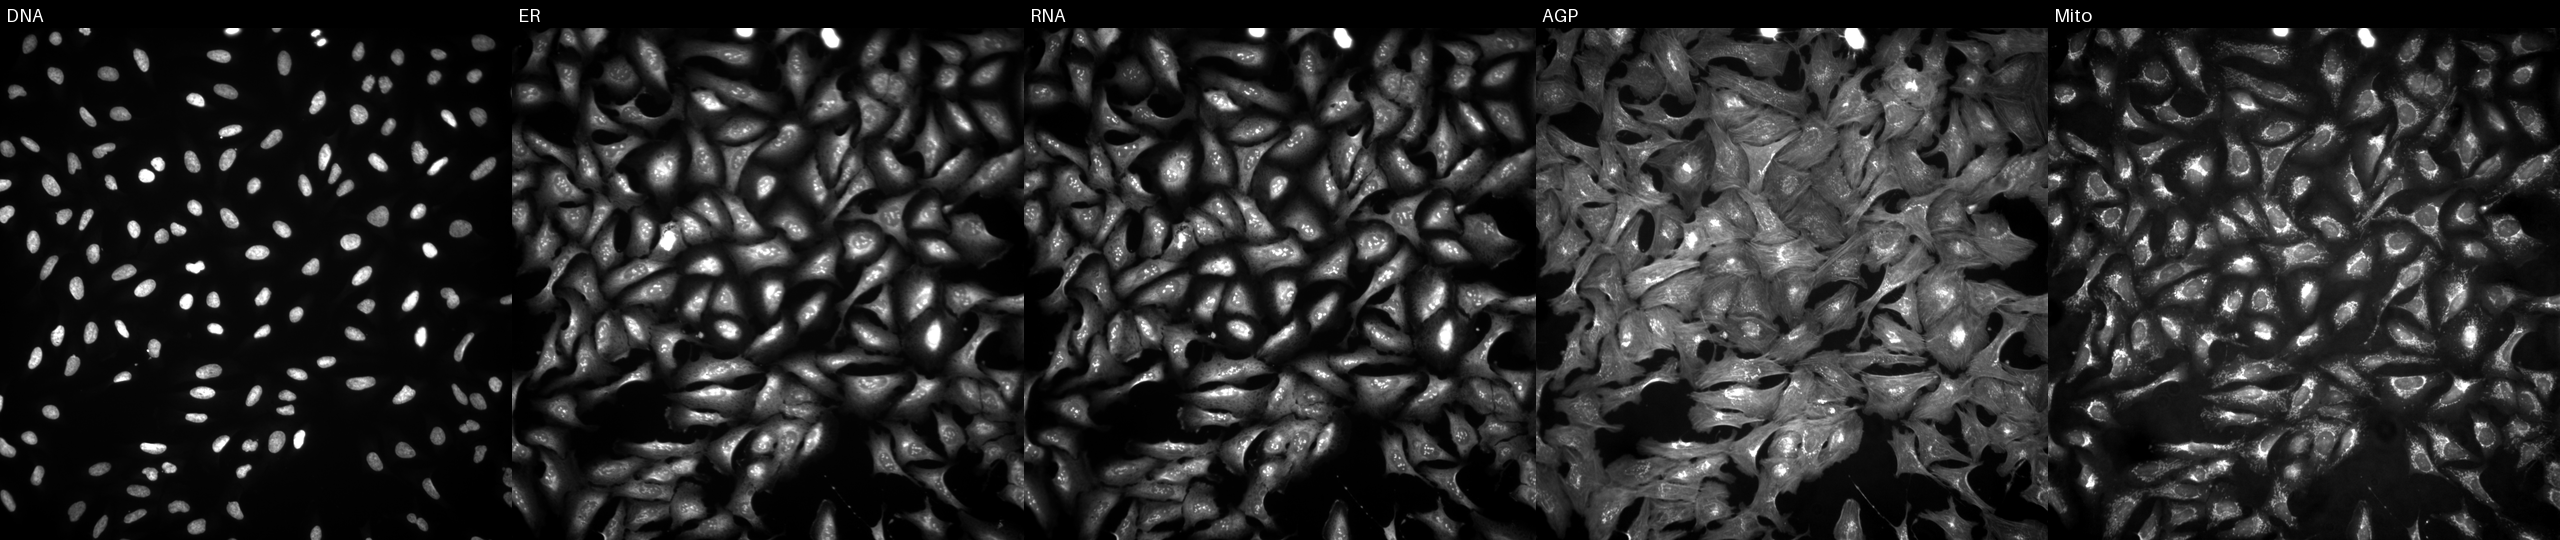
High-content fluorescence microscopy (Cell Painting). Cell line: U2OS. Perturbation: transduced with an ORF construct for RNASEH2C (JUMP id JCP2022_908548). Channels (left→right): DNA, ER, RNA, AGP, and Mito.